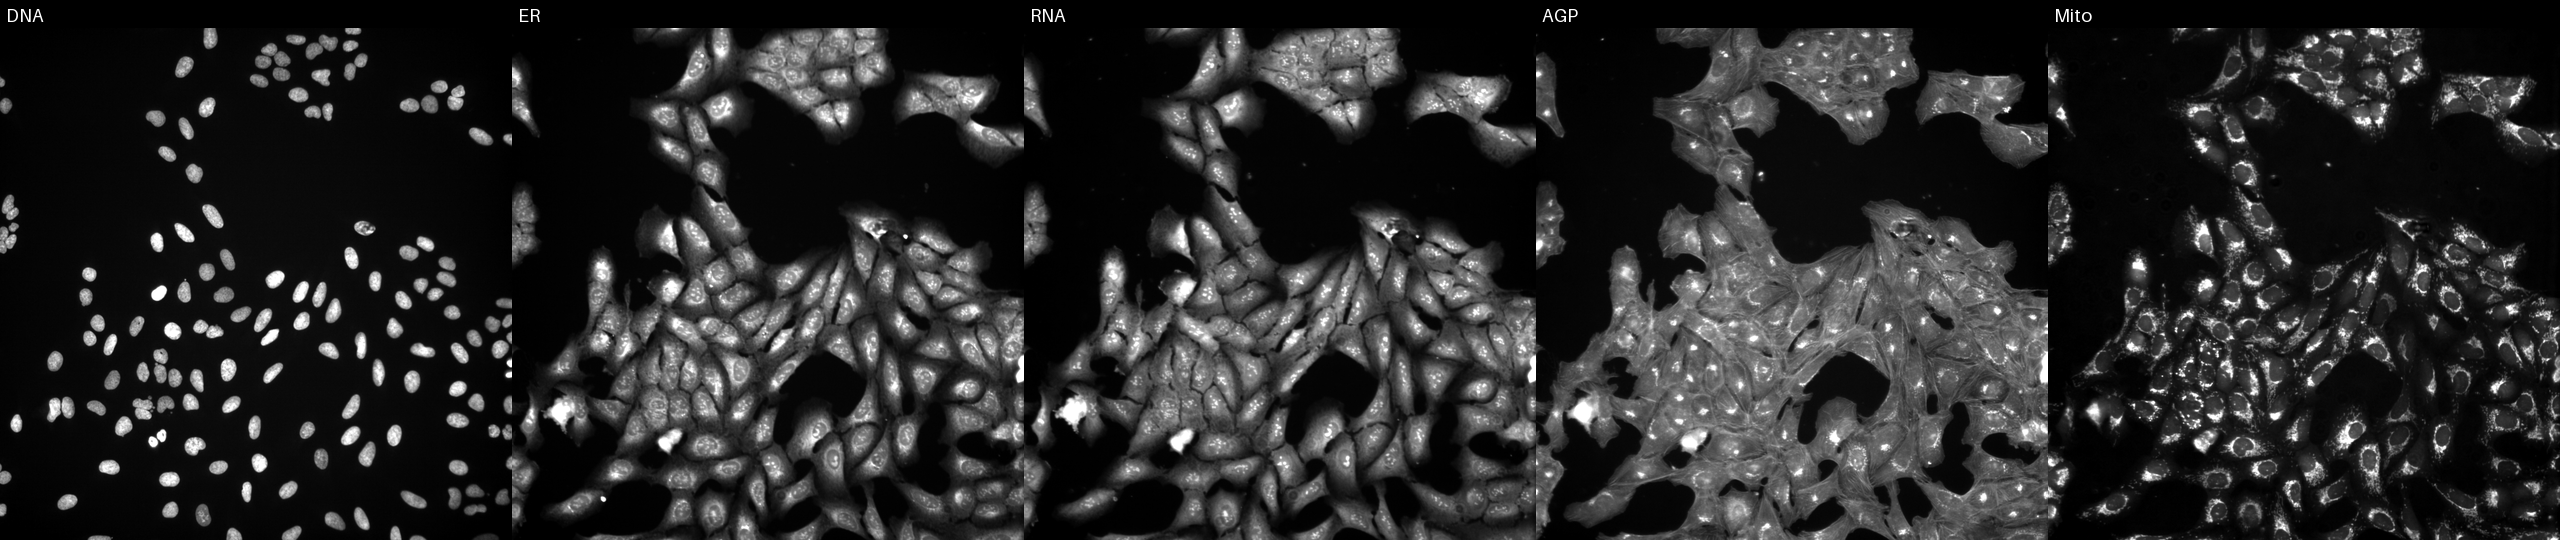
JUMP Cell Painting — COMPOUND plate. U2OS cells exposed to a small-molecule compound. From left to right: DNA (nuclei); ER (endoplasmic reticulum); RNA (nucleoli and cytoplasmic RNA); AGP (actin cytoskeleton, Golgi, and plasma membrane); Mito (mitochondria).